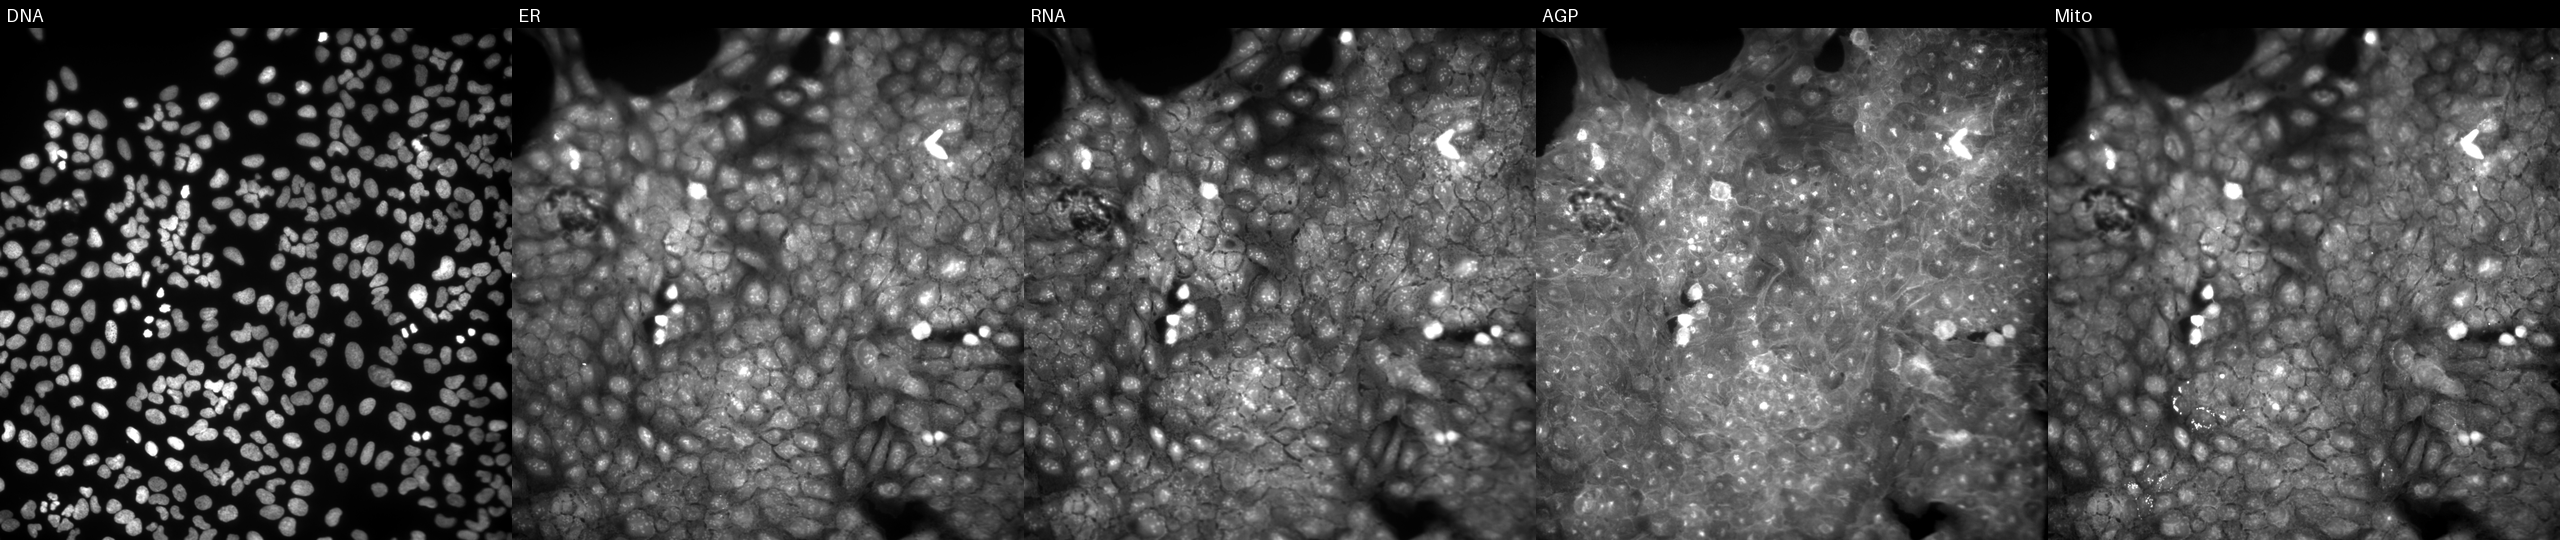
High-content fluorescence microscopy (Cell Painting). Cell line: U2OS. Perturbation: perturbed with a small-molecule compound (InChIKey CZOOPQHXWIFUPX-UHFFFAOYSA-N). Channels (left→right): Hoechst 33342, concanavalin A, SYTO 14, phalloidin and WGA, MitoTracker. Source 9, plate GR00003382, well AC37.